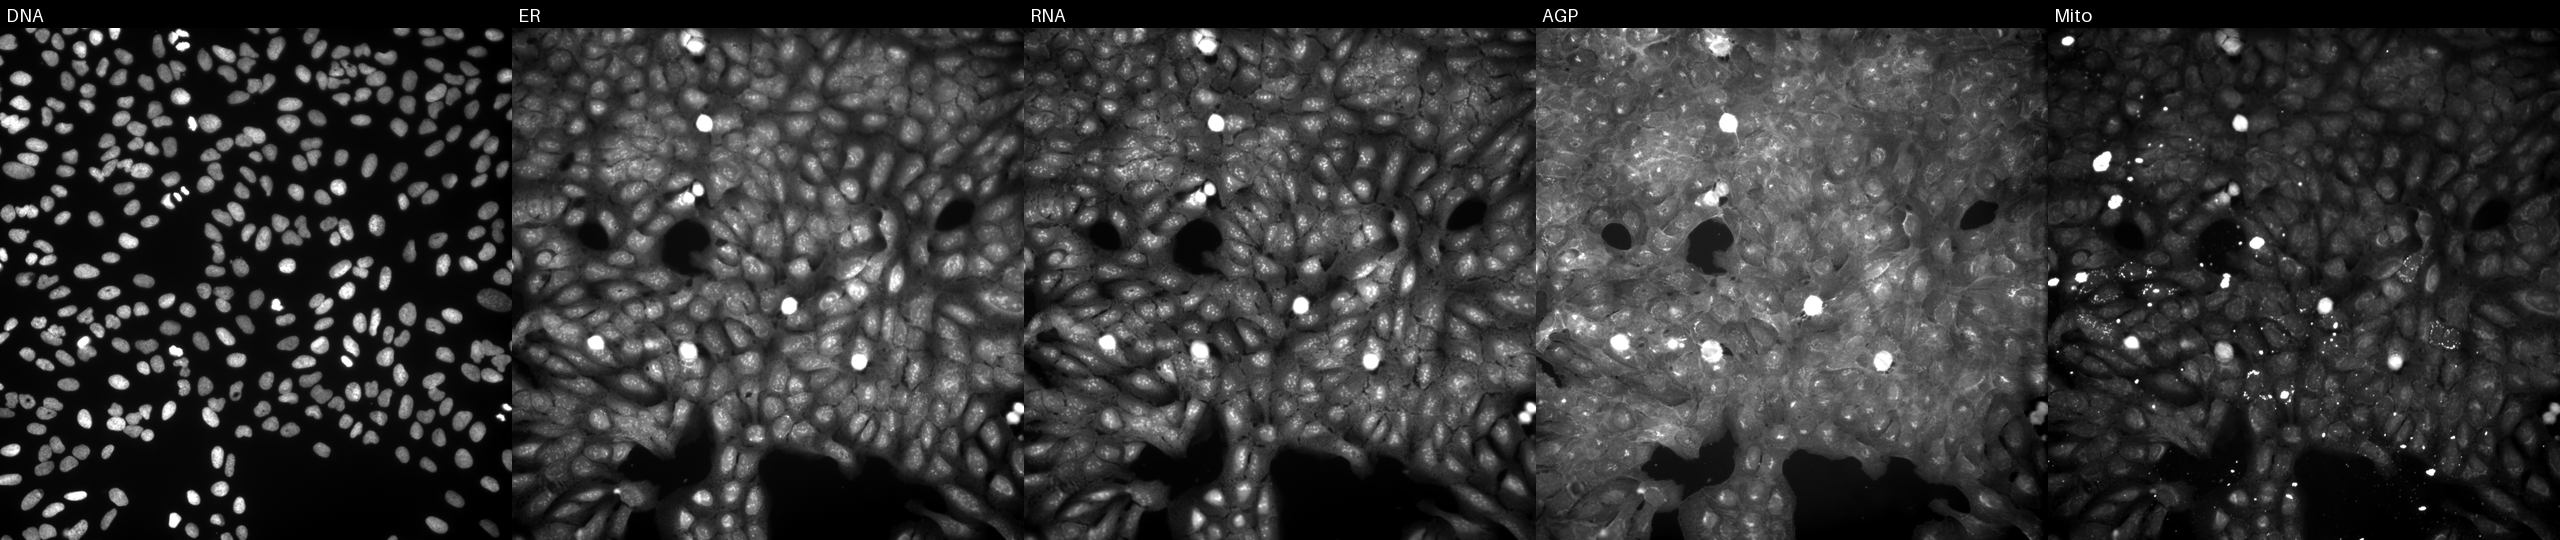
U2OS cells, Cell Painting assay, treated with a small-molecule compound [SMILES: O=C1CSC(c2ccc([N+](=O)[O-])cc2)N1C1CCCCC1] (JUMP id JCP2022_076105). Panels show, left to right, DNA, ER, RNA, AGP, and Mito. Each panel is percentile-stretched 16-bit fluorescence. Source 9, plate GR00003382, well S31.